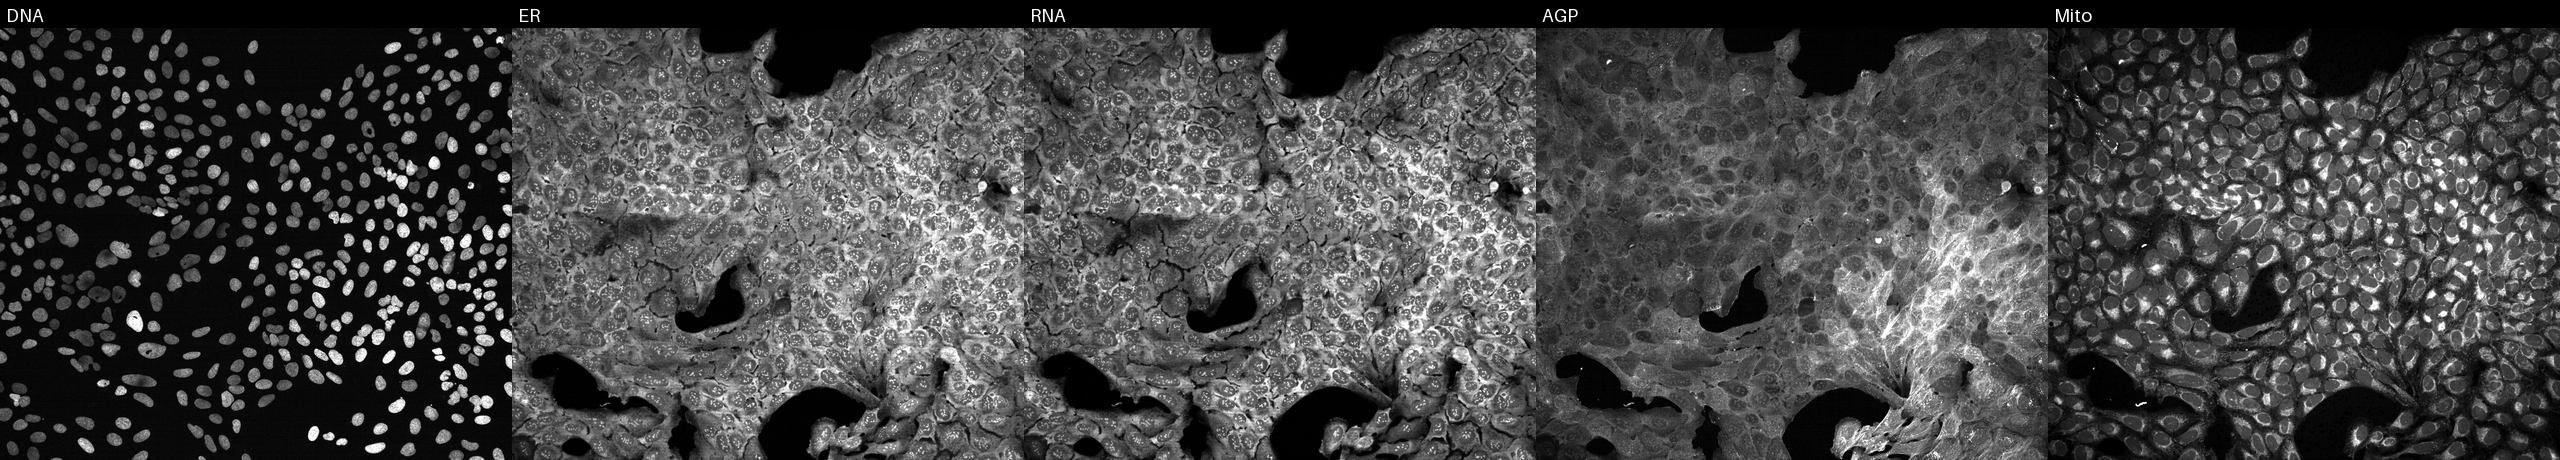
U2OS cells, Cell Painting assay, exposed to the positive-control compound dexamethasone (JUMP id JCP2022_025848). Channels (left→right): DNA, ER, RNA, AGP, and Mito. Each panel is percentile-stretched 16-bit fluorescence.